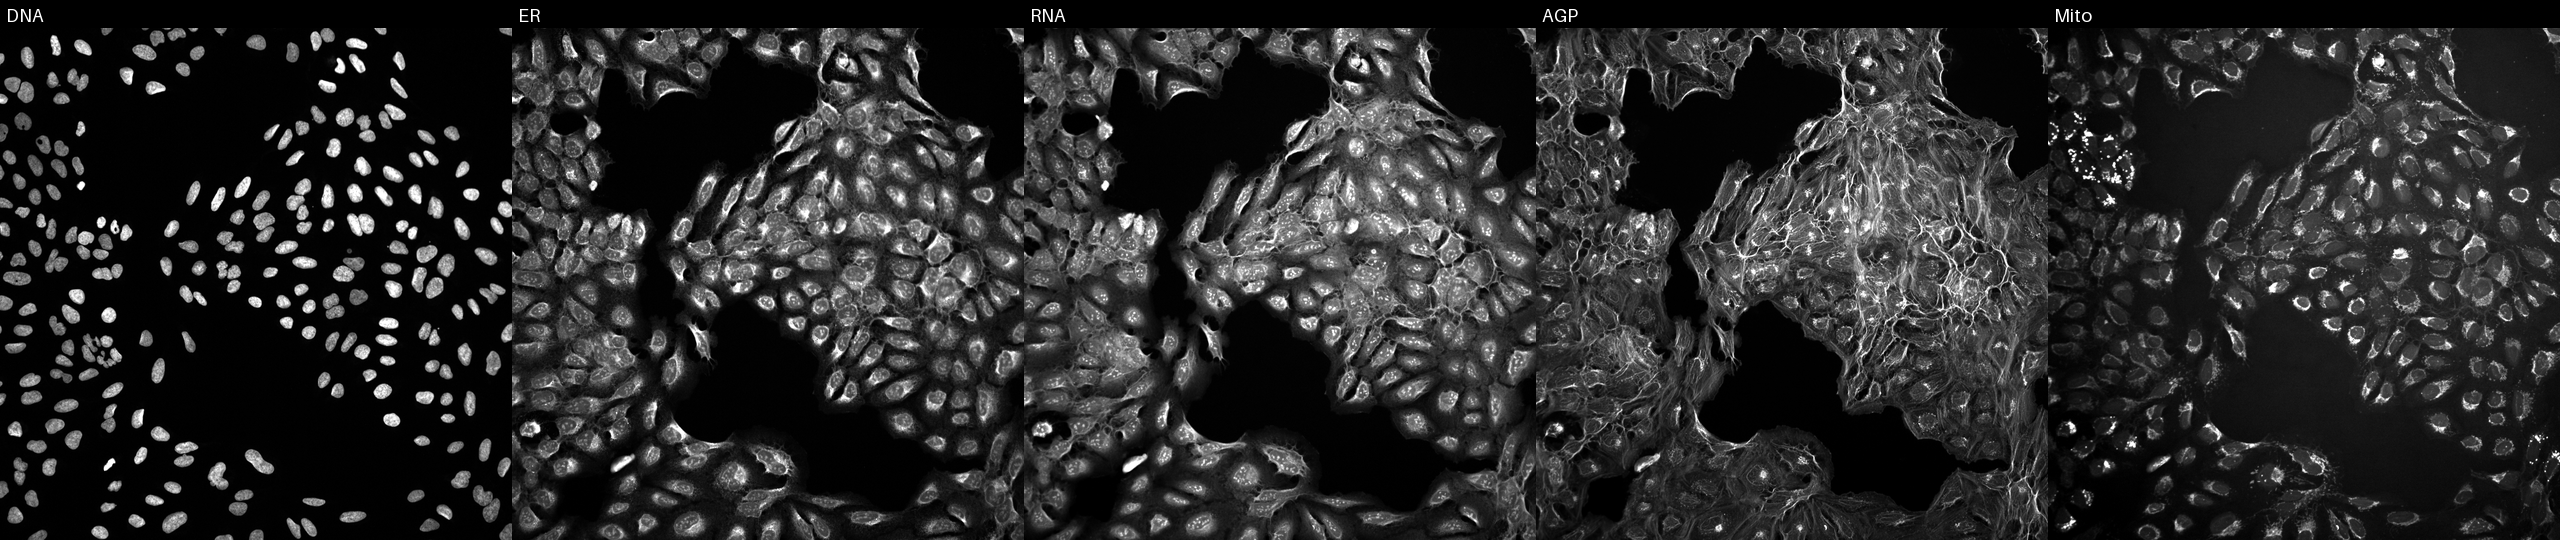
Channels (left→right): Hoechst 33342, concanavalin A, SYTO 14, phalloidin and WGA, MitoTracker. U2OS osteosarcoma cells untreated (empty-well control). Cell Painting assay, JUMP-CP dataset. Source 10, plate Dest210531-152324, well L12.